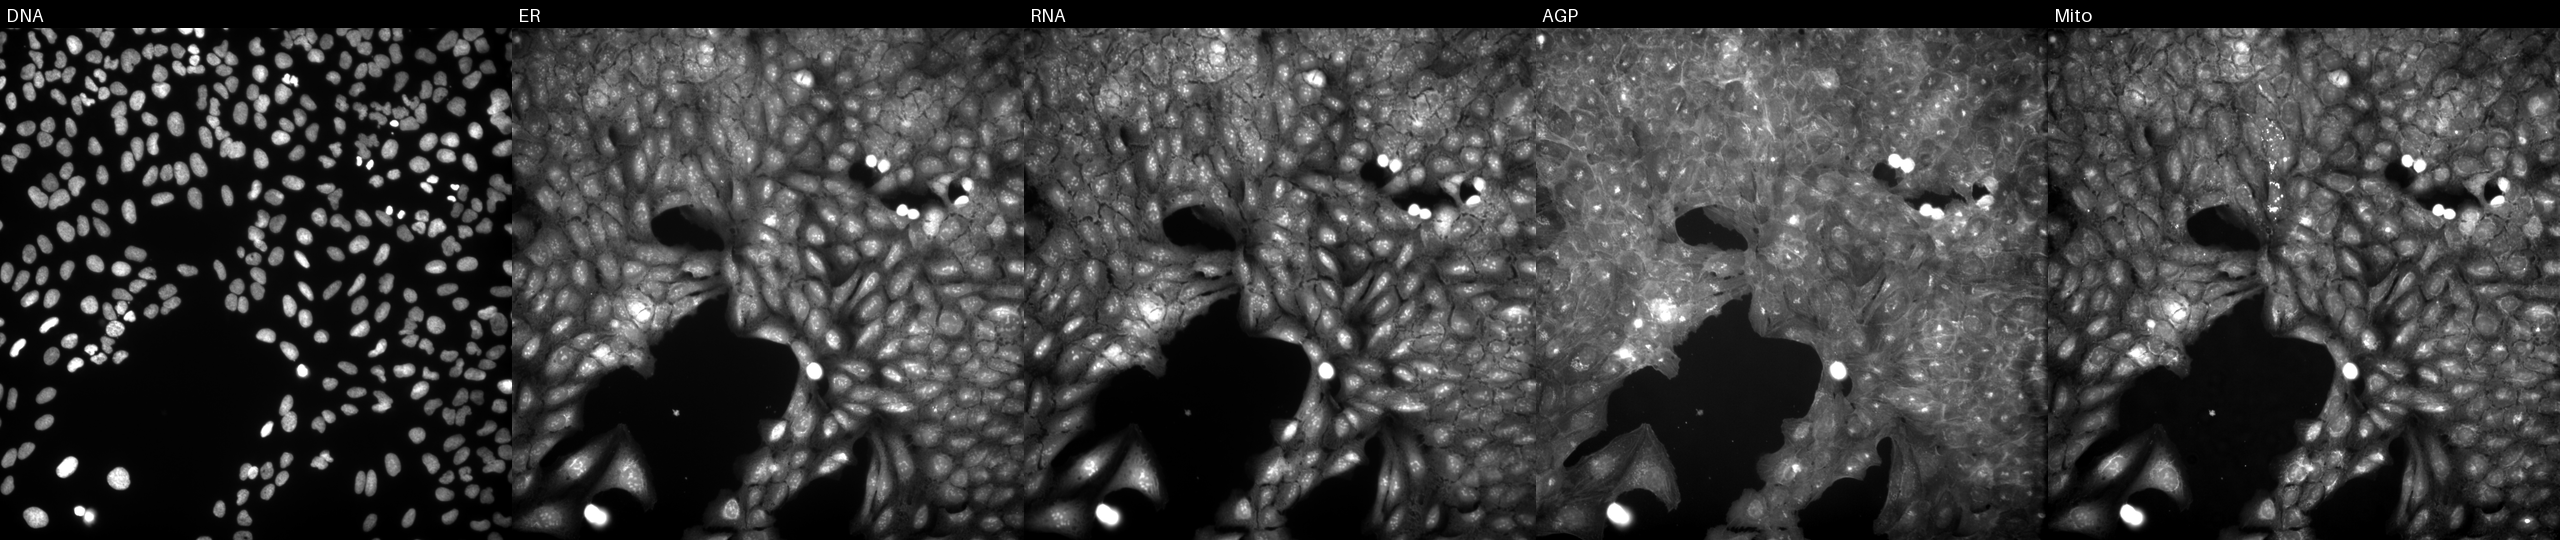
This image strip shows the five Cell Painting channels for a single field of U2OS cells treated with a small-molecule compound [SMILES: O=C(NN=C1CCN(Cc2ccccc2)CC1)c1ccccc1O] (JUMP id JCP2022_062411). Channels (left→right): Hoechst 33342, concanavalin A, SYTO 14, phalloidin and WGA, MitoTracker.